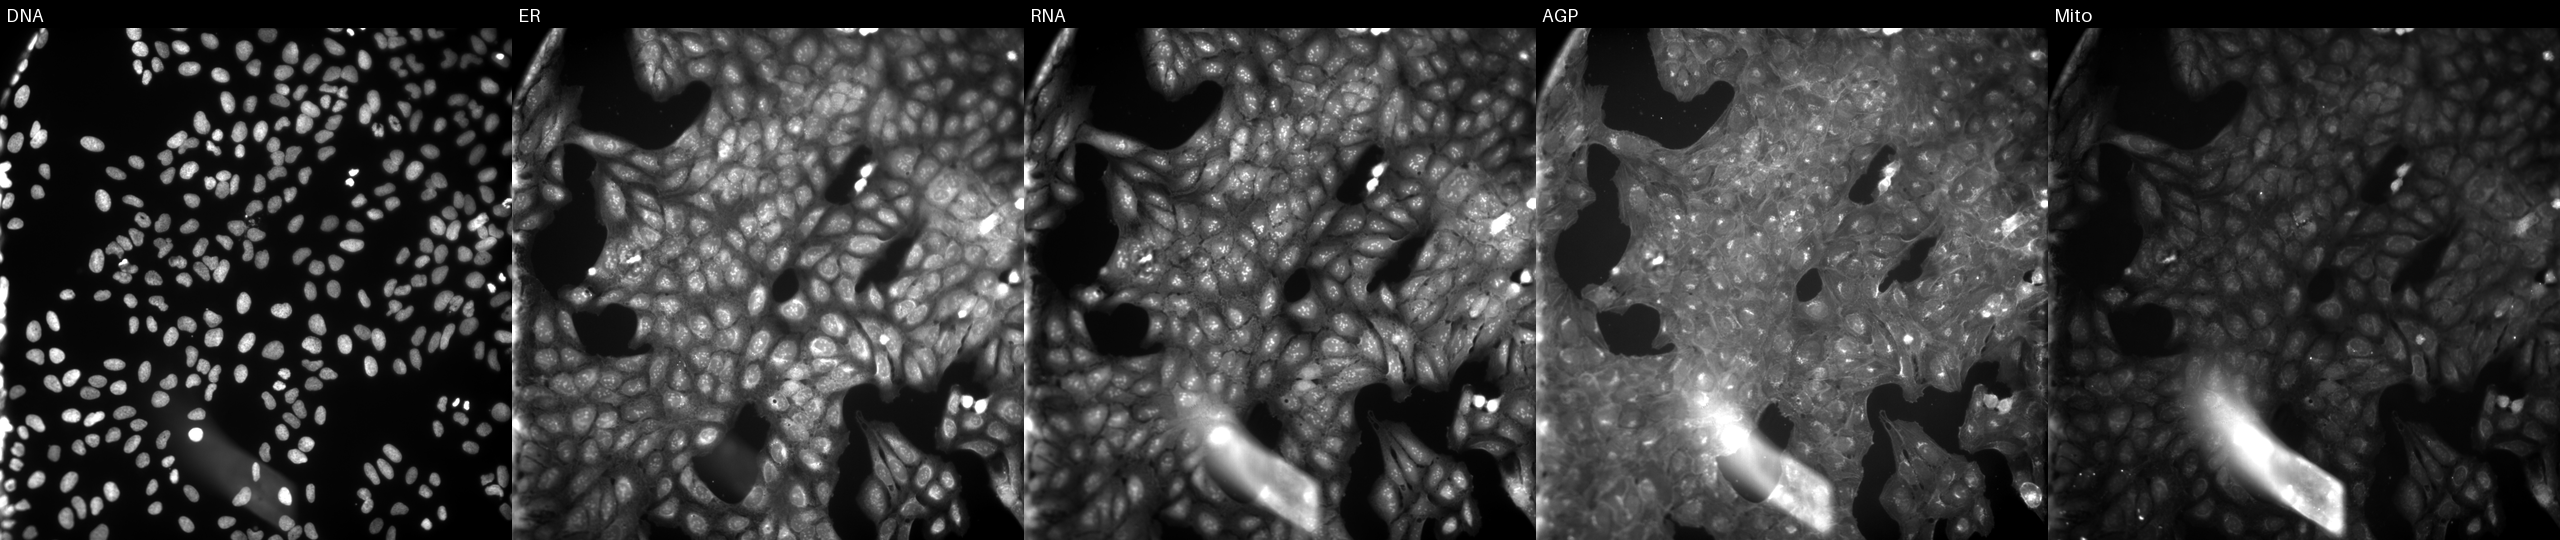
JUMP Cell Painting — COMPOUND plate. U2OS cells treated with a small-molecule compound. Channels (left→right): Hoechst 33342, concanavalin A, SYTO 14, phalloidin and WGA, MitoTracker. Source 9, plate GR00003381, well V04.